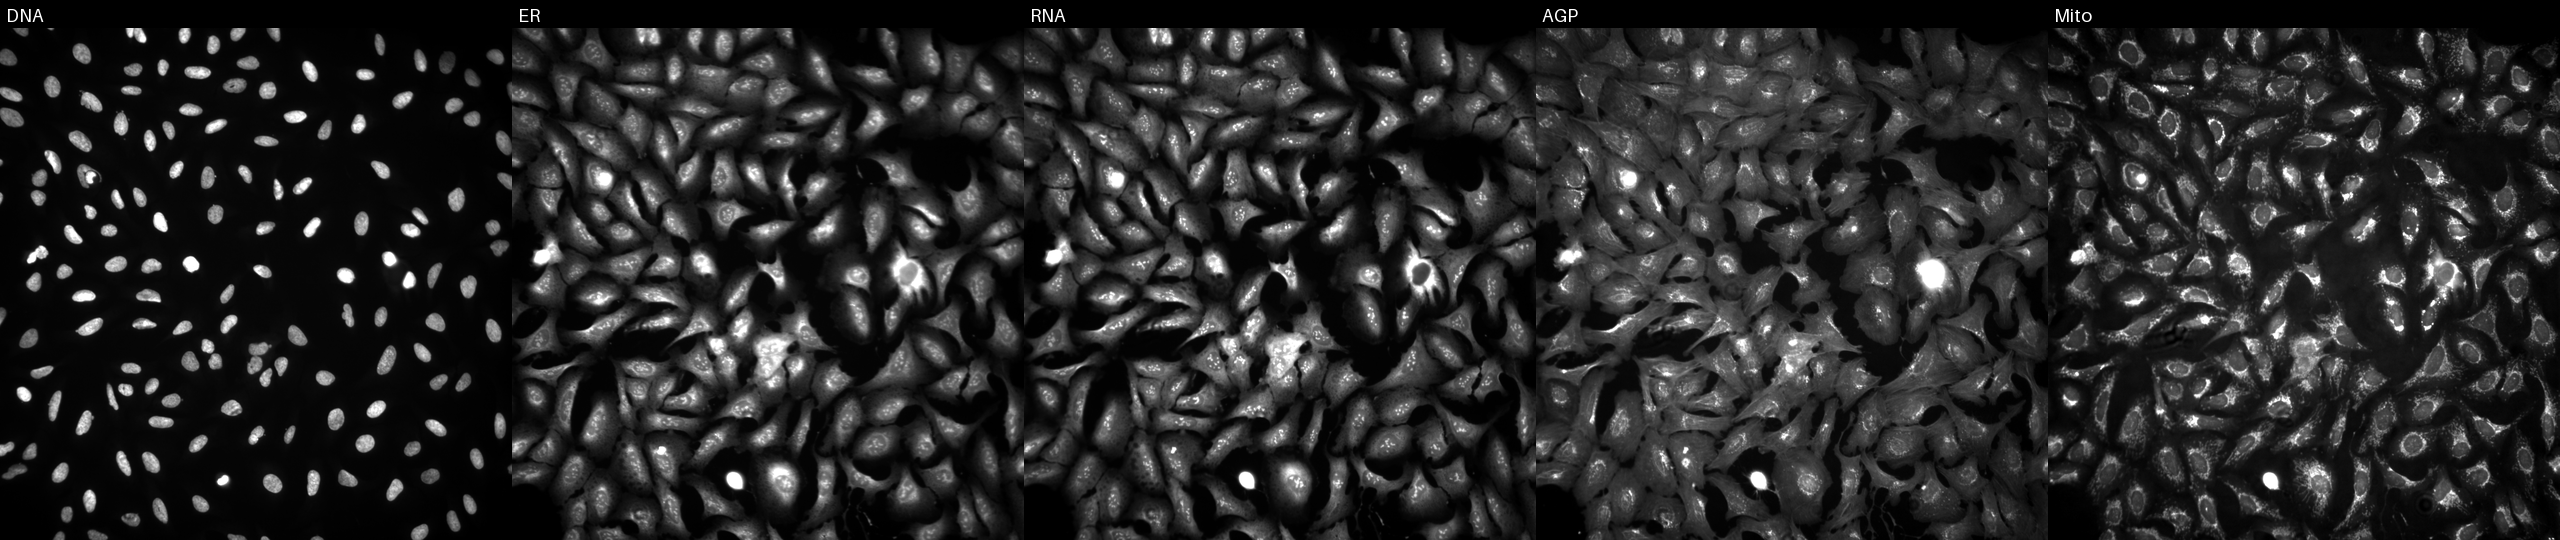
The five panels, left to right, show Hoechst 33342, concanavalin A, SYTO 14, phalloidin and WGA, MitoTracker. U2OS osteosarcoma cells with FABP7 overexpressed (ORF). Cell Painting assay, JUMP-CP dataset.